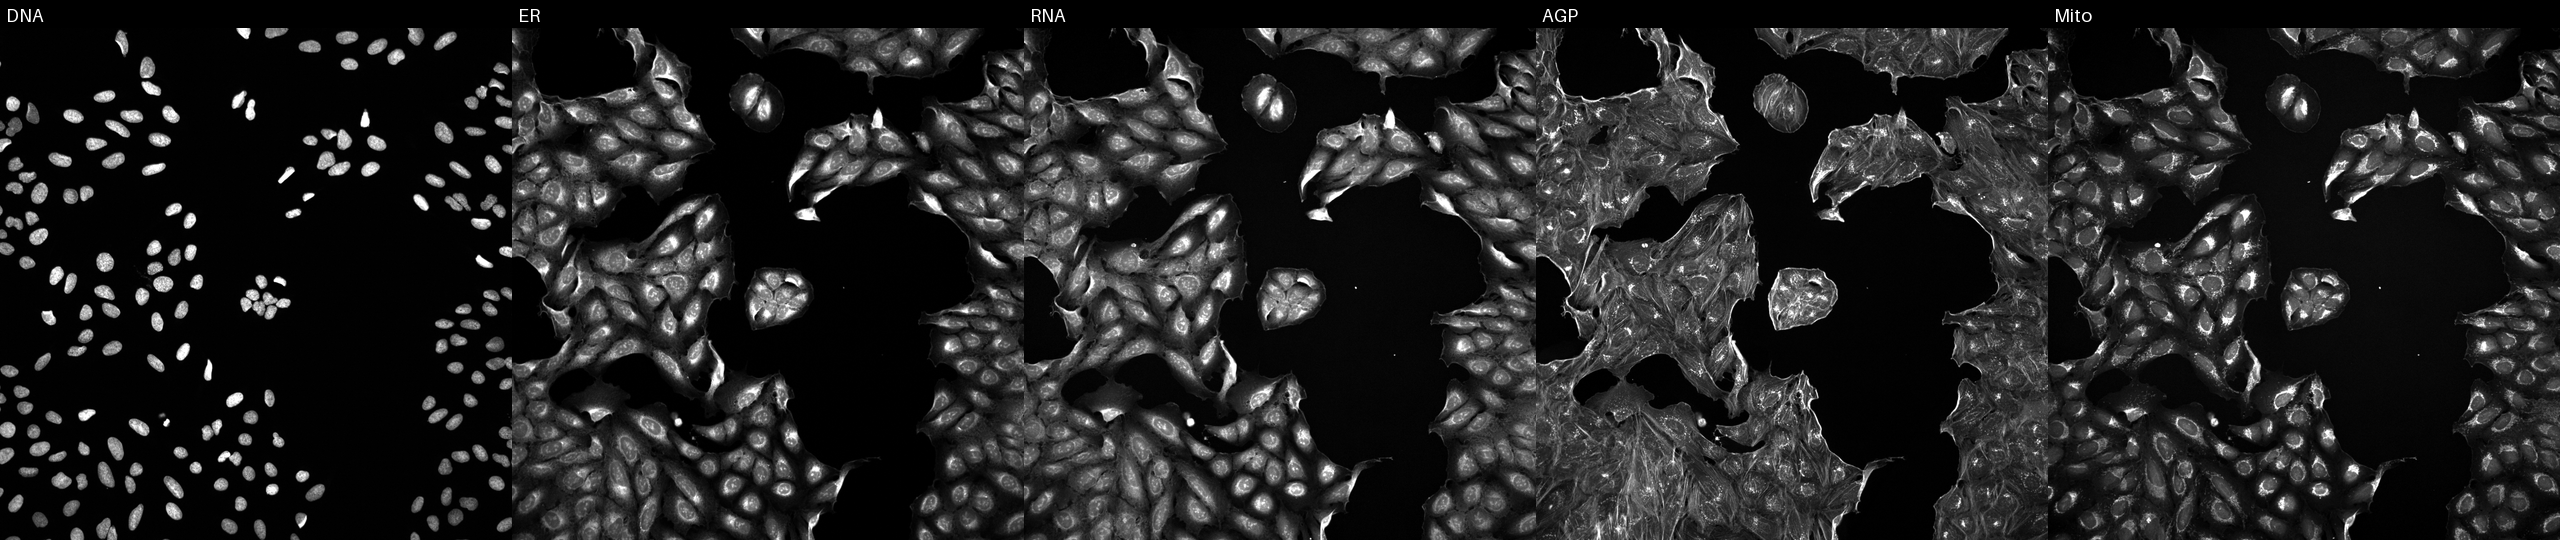
JUMP Cell Painting — TARGET2 plate. U2OS cells treated with DMSO vehicle only (negative control) (JUMP id JCP2022_033924). From left to right: DNA (nuclei); ER (endoplasmic reticulum); RNA (nucleoli and cytoplasmic RNA); AGP (actin cytoskeleton, Golgi, and plasma membrane); Mito (mitochondria).